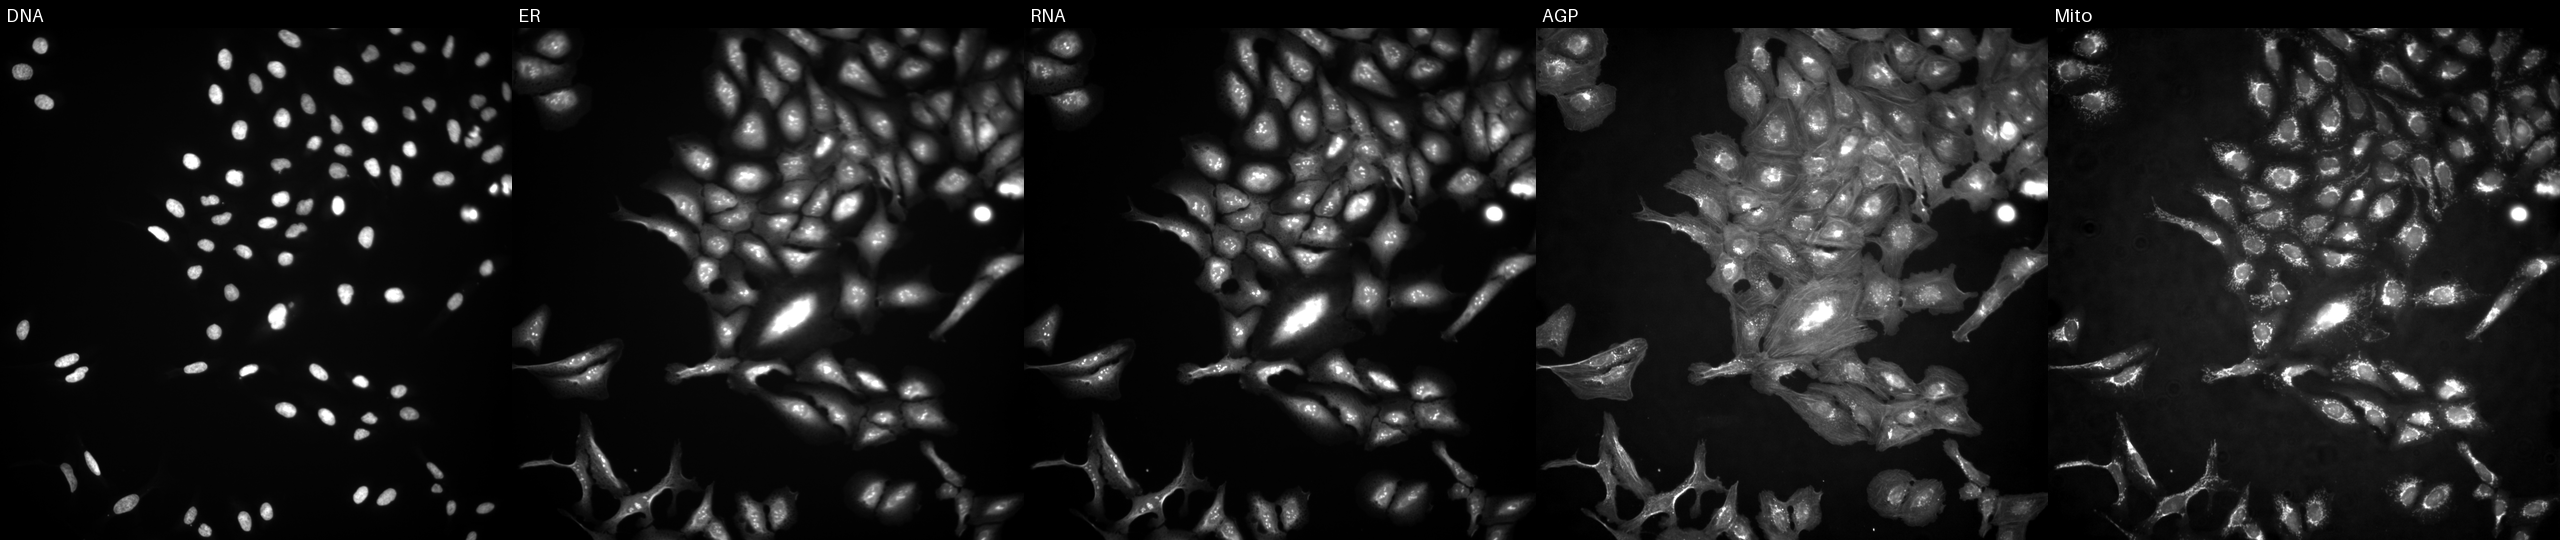
This image strip shows the five Cell Painting channels for a single field of U2OS cells with WWTR1 overexpressed (ORF) (JUMP id JCP2022_902710). Panels show, left to right, DNA (nuclei); ER (endoplasmic reticulum); RNA (nucleoli and cytoplasmic RNA); AGP (actin cytoskeleton, Golgi, and plasma membrane); Mito (mitochondria).